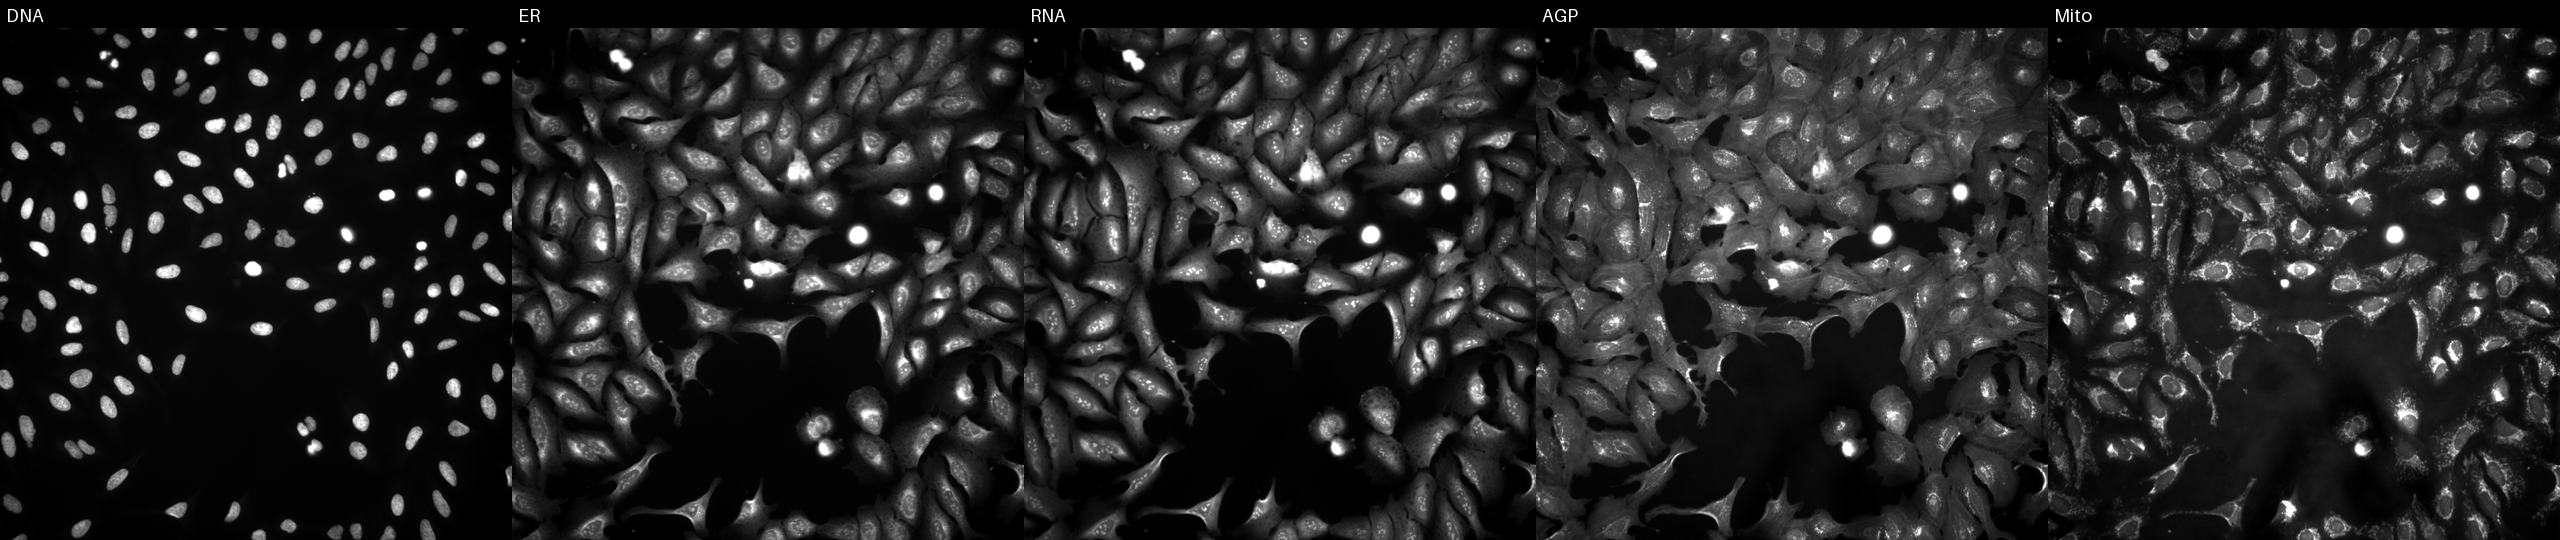
Panels show, left to right, Hoechst 33342, concanavalin A, SYTO 14, phalloidin and WGA, MitoTracker. U2OS osteosarcoma cells with HSPD1 overexpressed (ORF) (JUMP id JCP2022_906003). Cell Painting assay, JUMP-CP dataset.